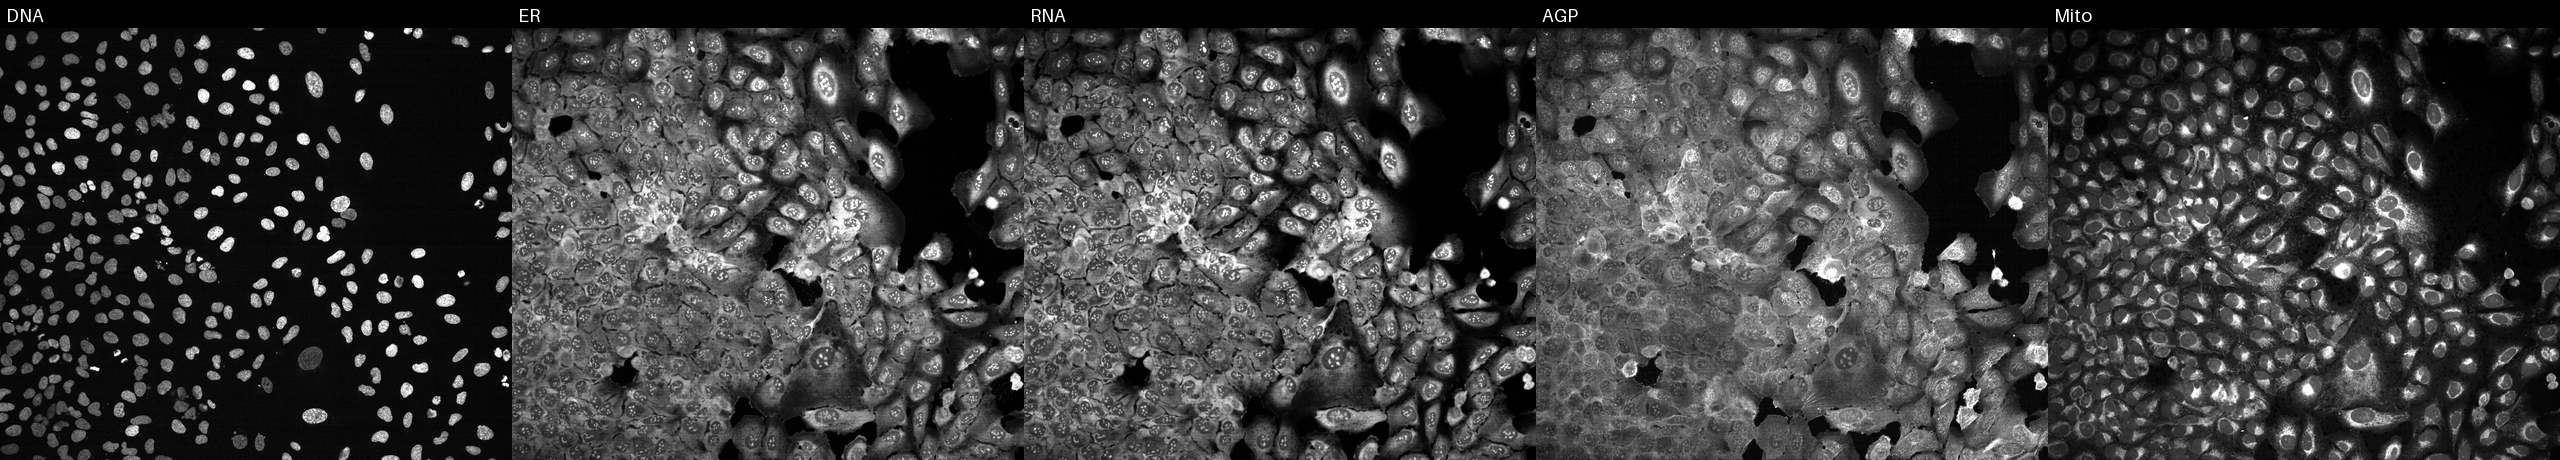
JUMP Cell Painting — CRISPR plate. U2OS cells CRISPR-edited to disrupt MOCOS. Panels show, left to right, Hoechst 33342, concanavalin A, SYTO 14, phalloidin and WGA, MitoTracker.